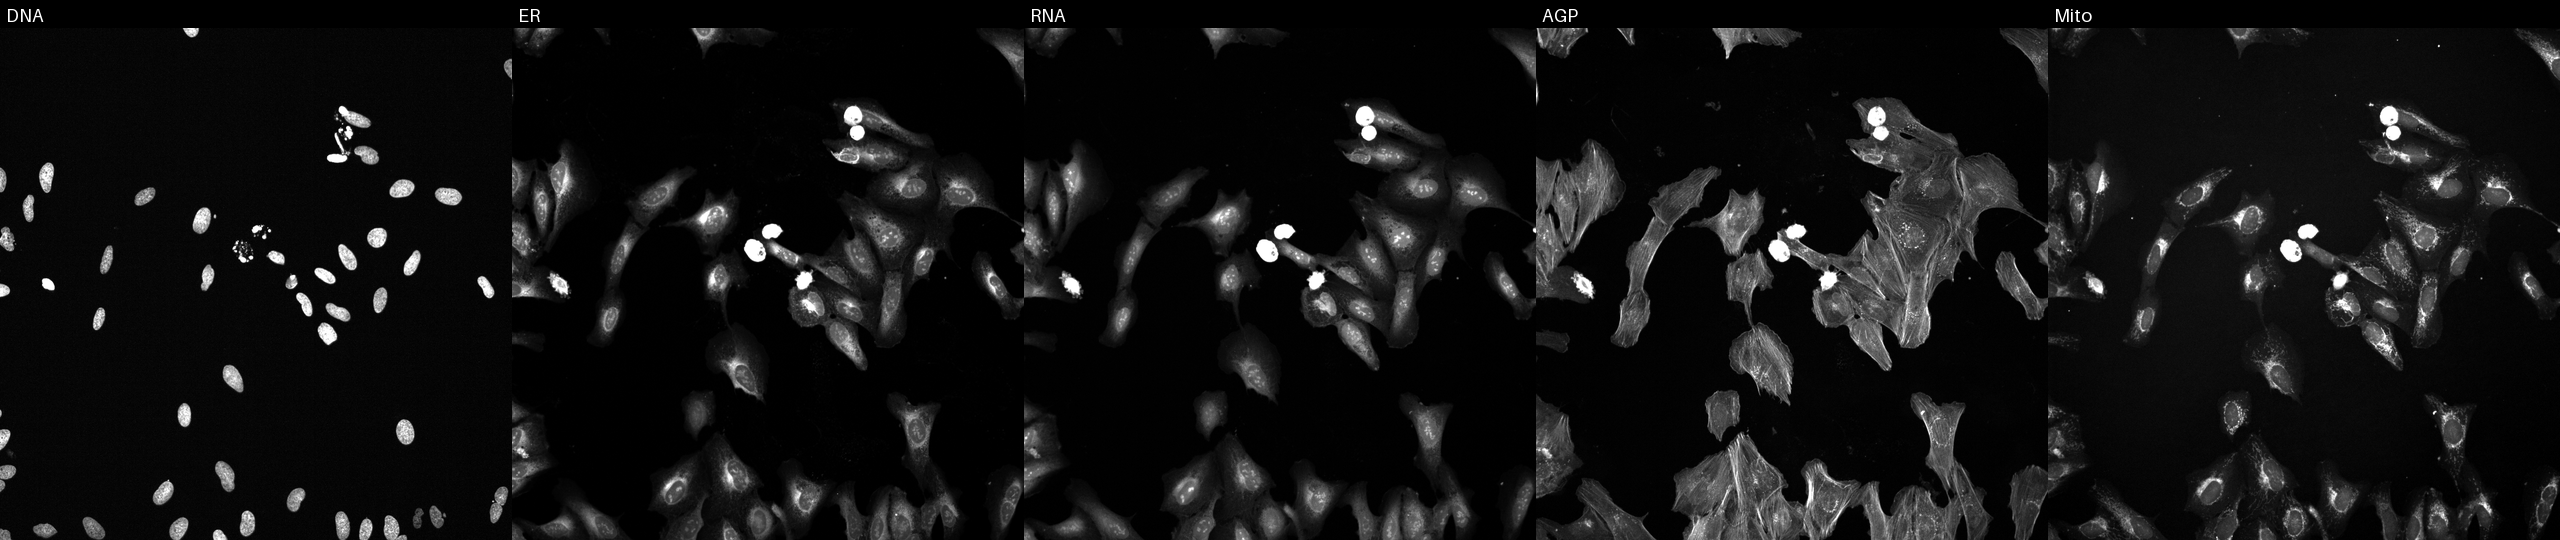
JUMP Cell Painting — TARGET2 plate. U2OS cells exposed to a small-molecule compound. Panels show, left to right, Hoechst 33342, concanavalin A, SYTO 14, phalloidin and WGA, MitoTracker. Source 6, plate 110000294901, well D05.